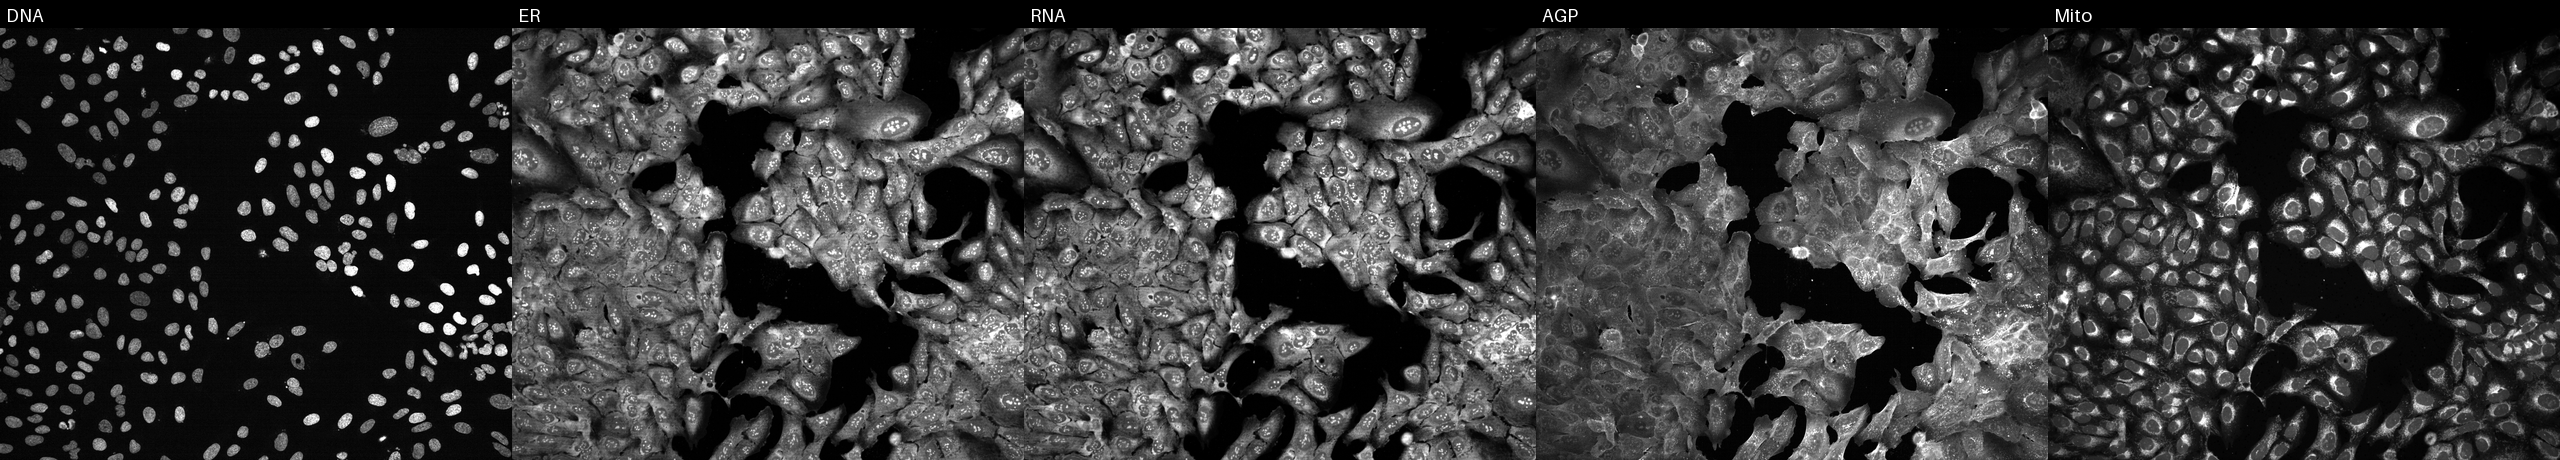
High-content fluorescence microscopy (Cell Painting). Cell line: U2OS. Perturbation: following CRISPR knockout of PREPL (JUMP id JCP2022_805505). Panels show, left to right, Hoechst 33342, concanavalin A, SYTO 14, phalloidin and WGA, MitoTracker.